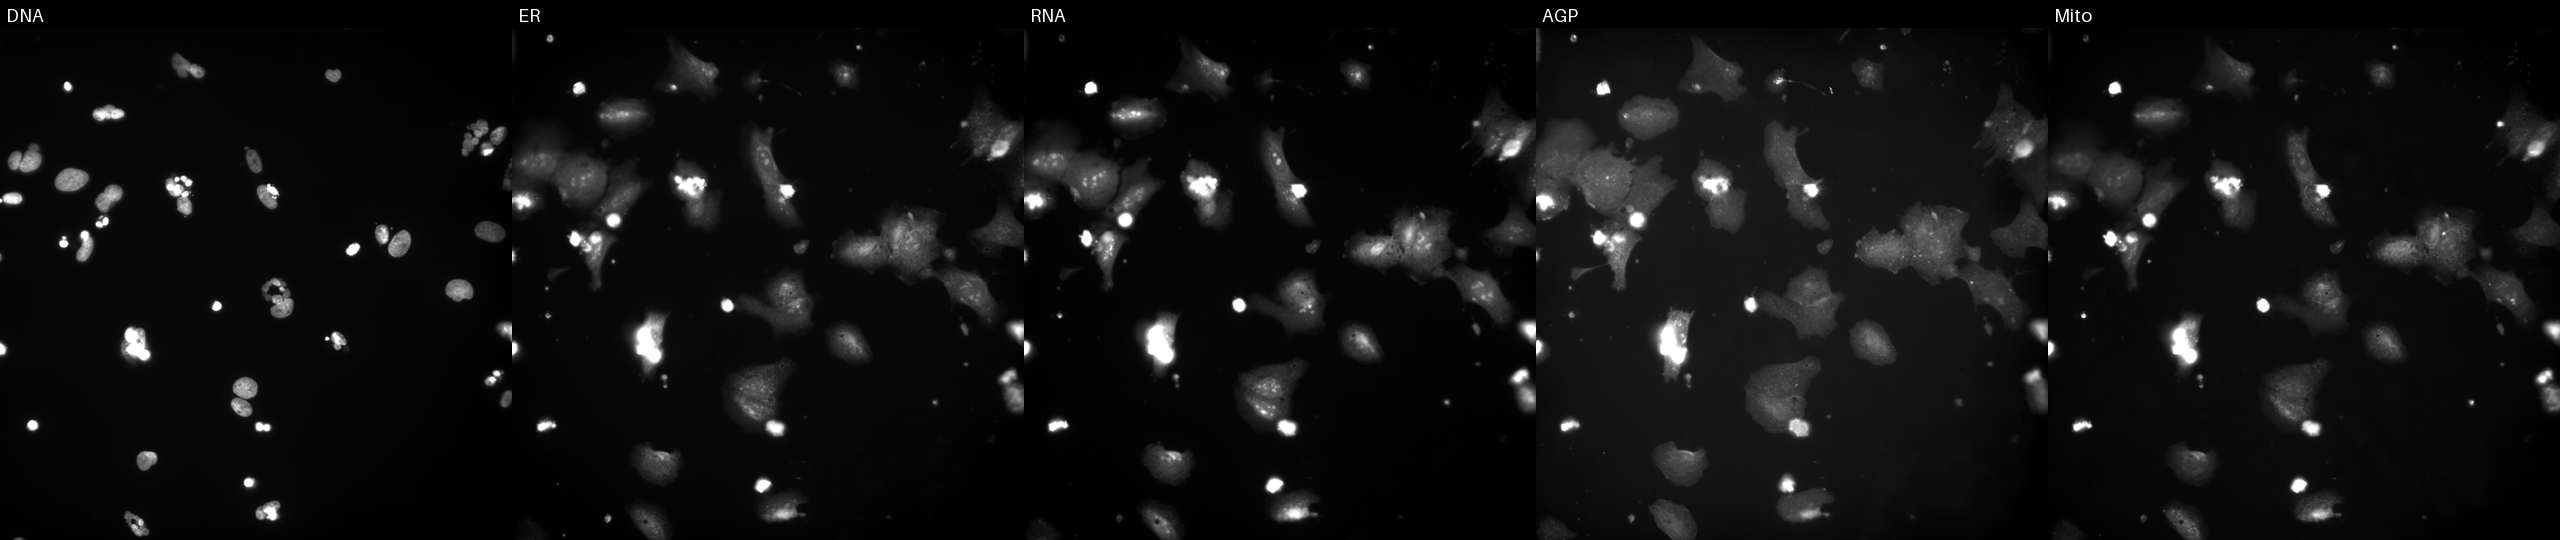
Panels show, left to right, DNA (nuclei); ER (endoplasmic reticulum); RNA (nucleoli and cytoplasmic RNA); AGP (actin cytoskeleton, Golgi, and plasma membrane); Mito (mitochondria). U2OS osteosarcoma cells exposed to a small-molecule compound (InChIKey YHIOZKBGGOATGX-UHFFFAOYSA-N) (JUMP id JCP2022_108444). Cell Painting assay, JUMP-CP dataset. Source 9, plate GR00003382, well T44.